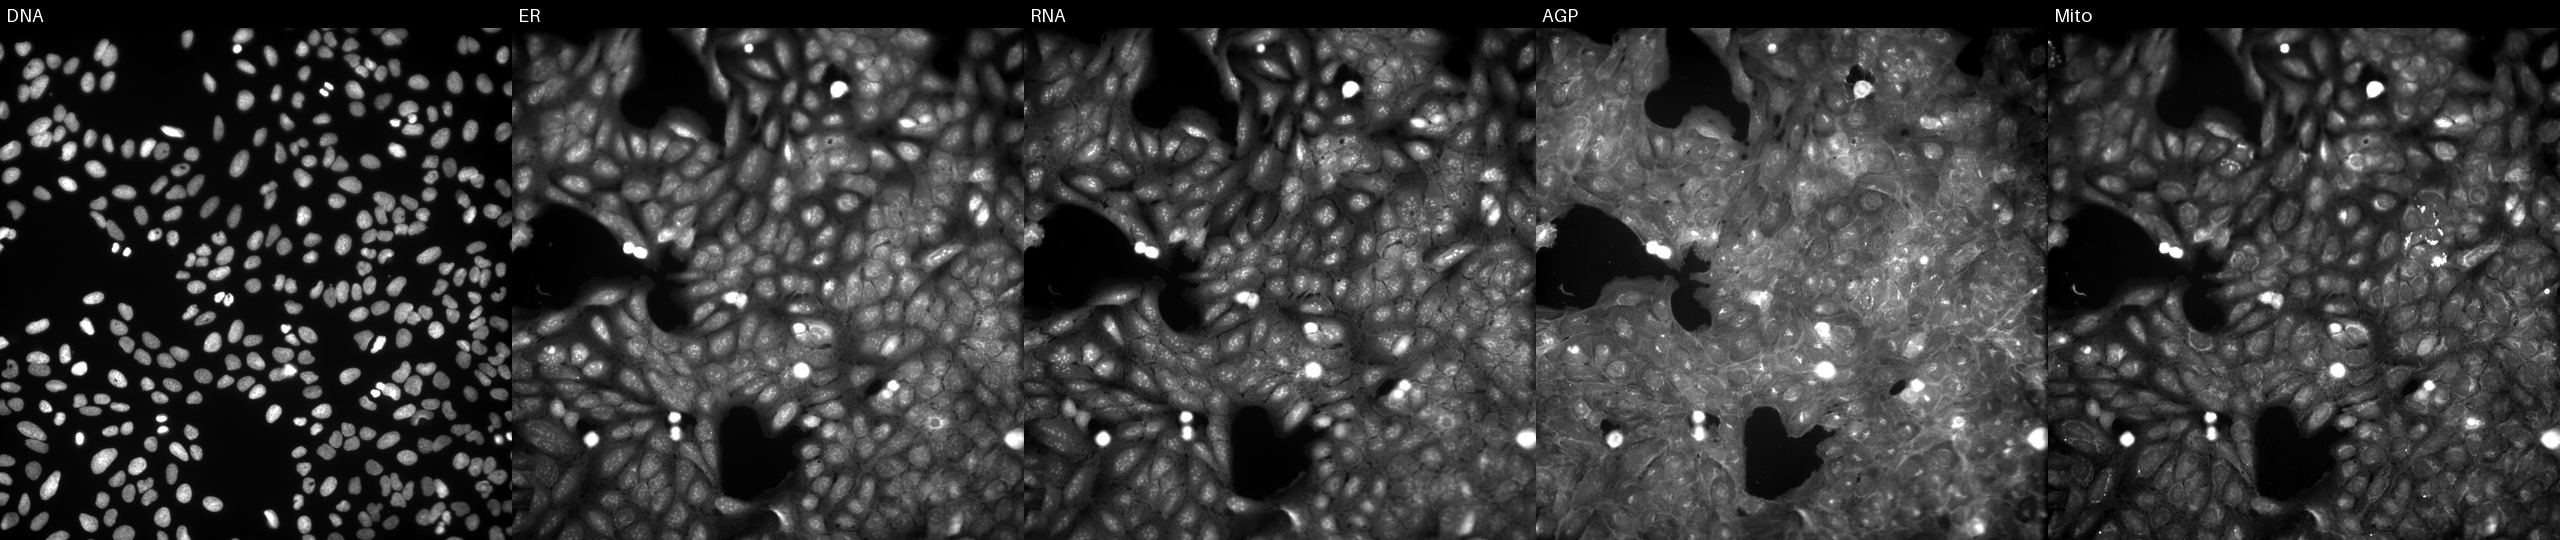
JUMP Cell Painting — COMPOUND plate. U2OS cells treated with a small-molecule compound (InChIKey KCPNWAHYGWYZLC-UHFFFAOYSA-N) (JUMP id JCP2022_043742). From left to right: DNA, ER, RNA, AGP, and Mito. Source 9, plate GR00003382, well AC27.